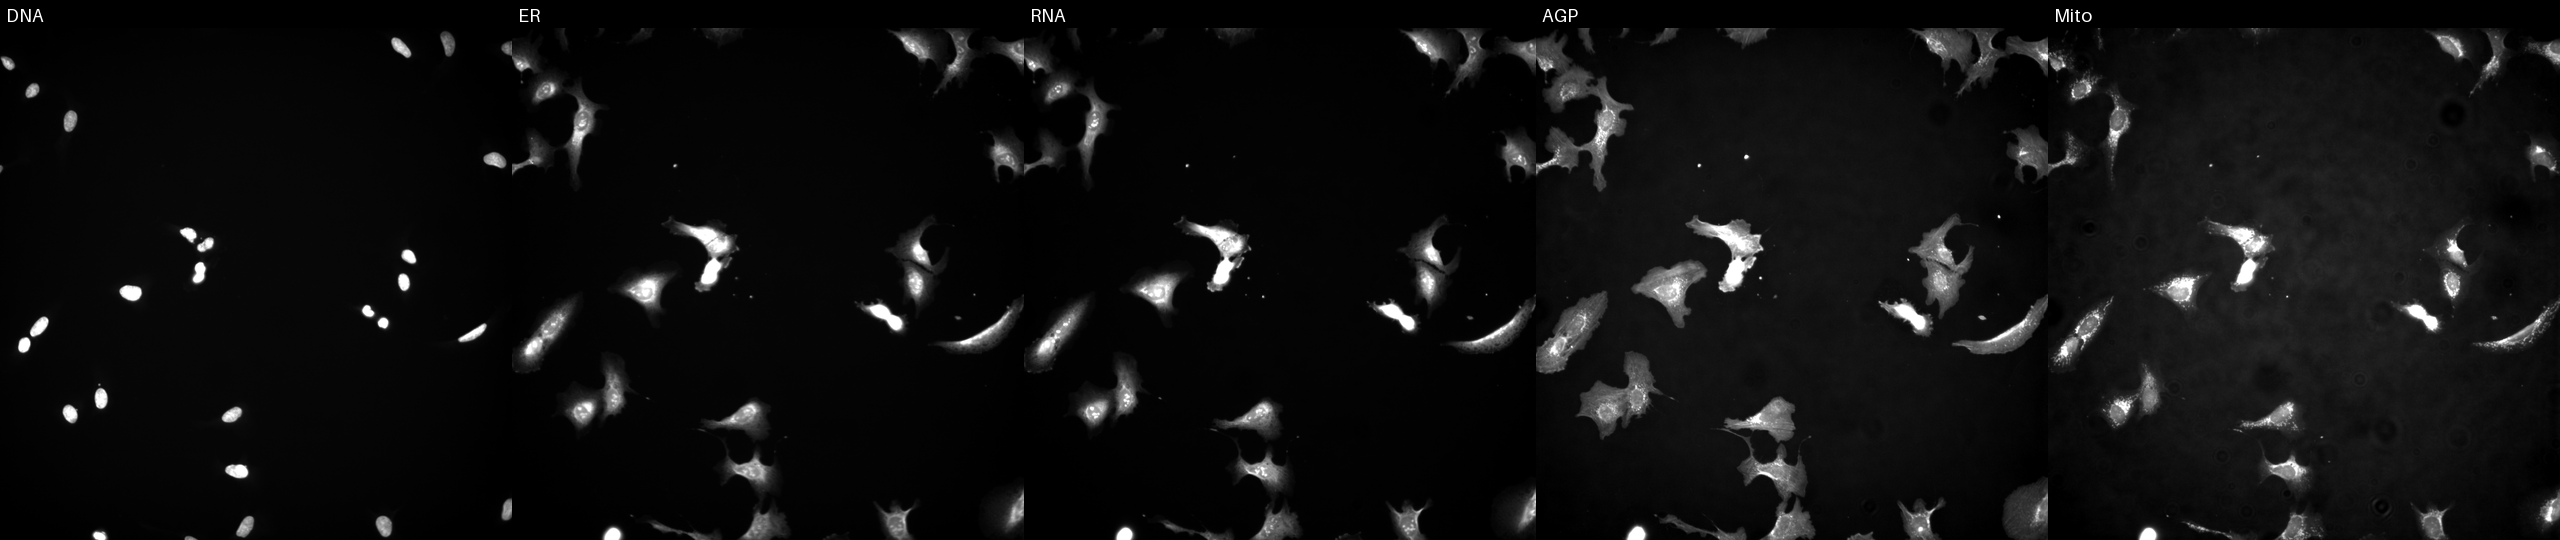
This image strip shows the five Cell Painting channels for a single field of U2OS cells with PRKAB1 overexpressed (ORF). From left to right: DNA, ER, RNA, AGP, and Mito.